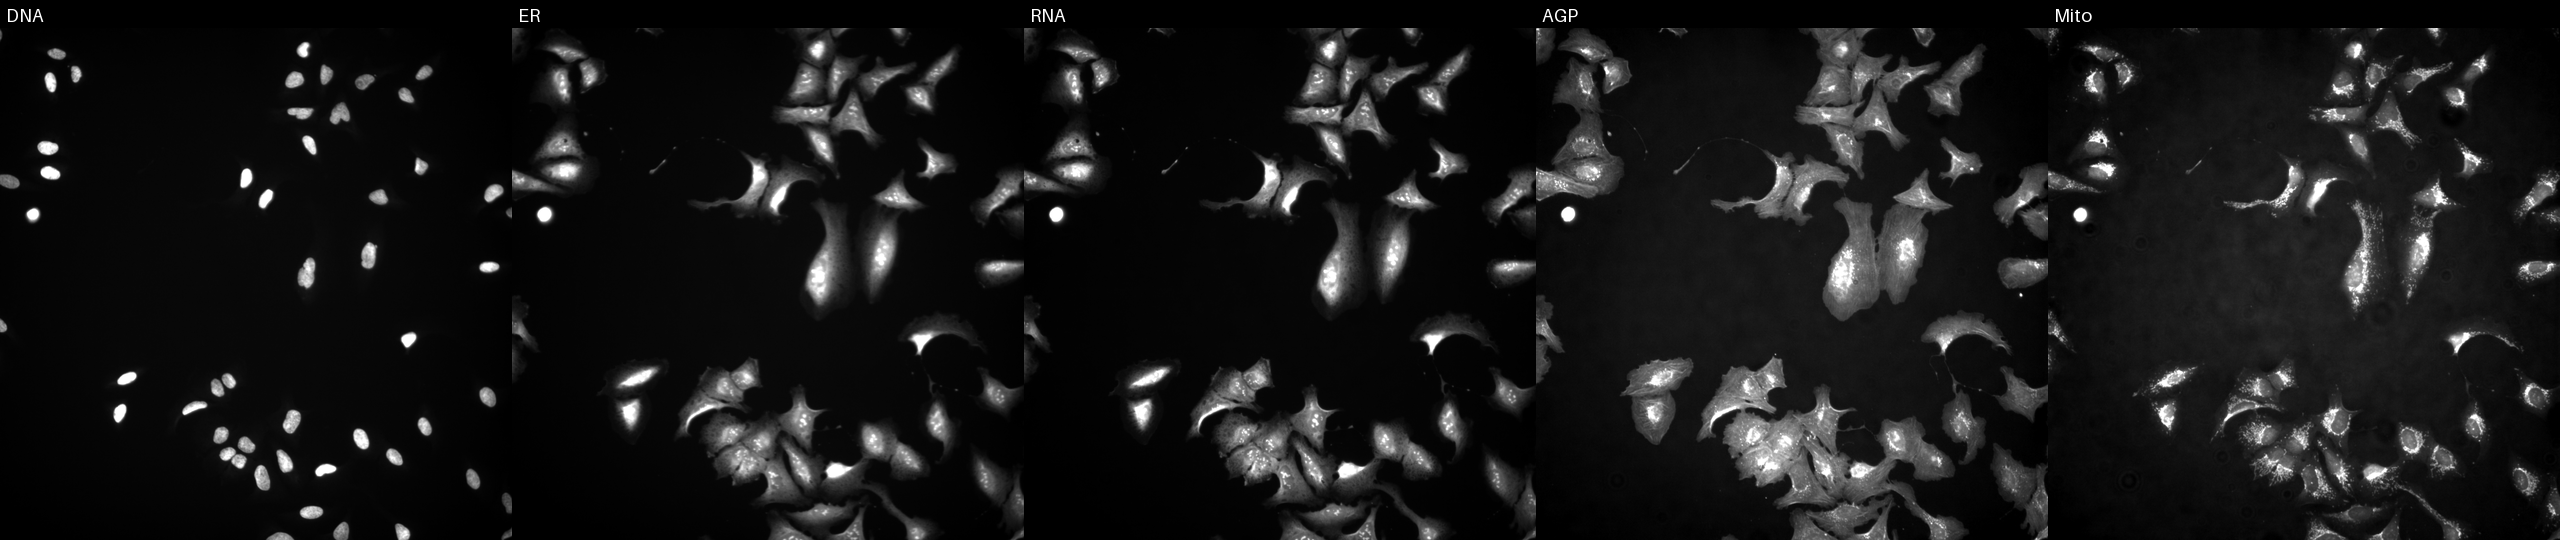
Panels show, left to right, DNA (nuclei); ER (endoplasmic reticulum); RNA (nucleoli and cytoplasmic RNA); AGP (actin cytoskeleton, Golgi, and plasma membrane); Mito (mitochondria). U2OS osteosarcoma cells with SUB1 overexpressed (ORF). Cell Painting assay, JUMP-CP dataset.